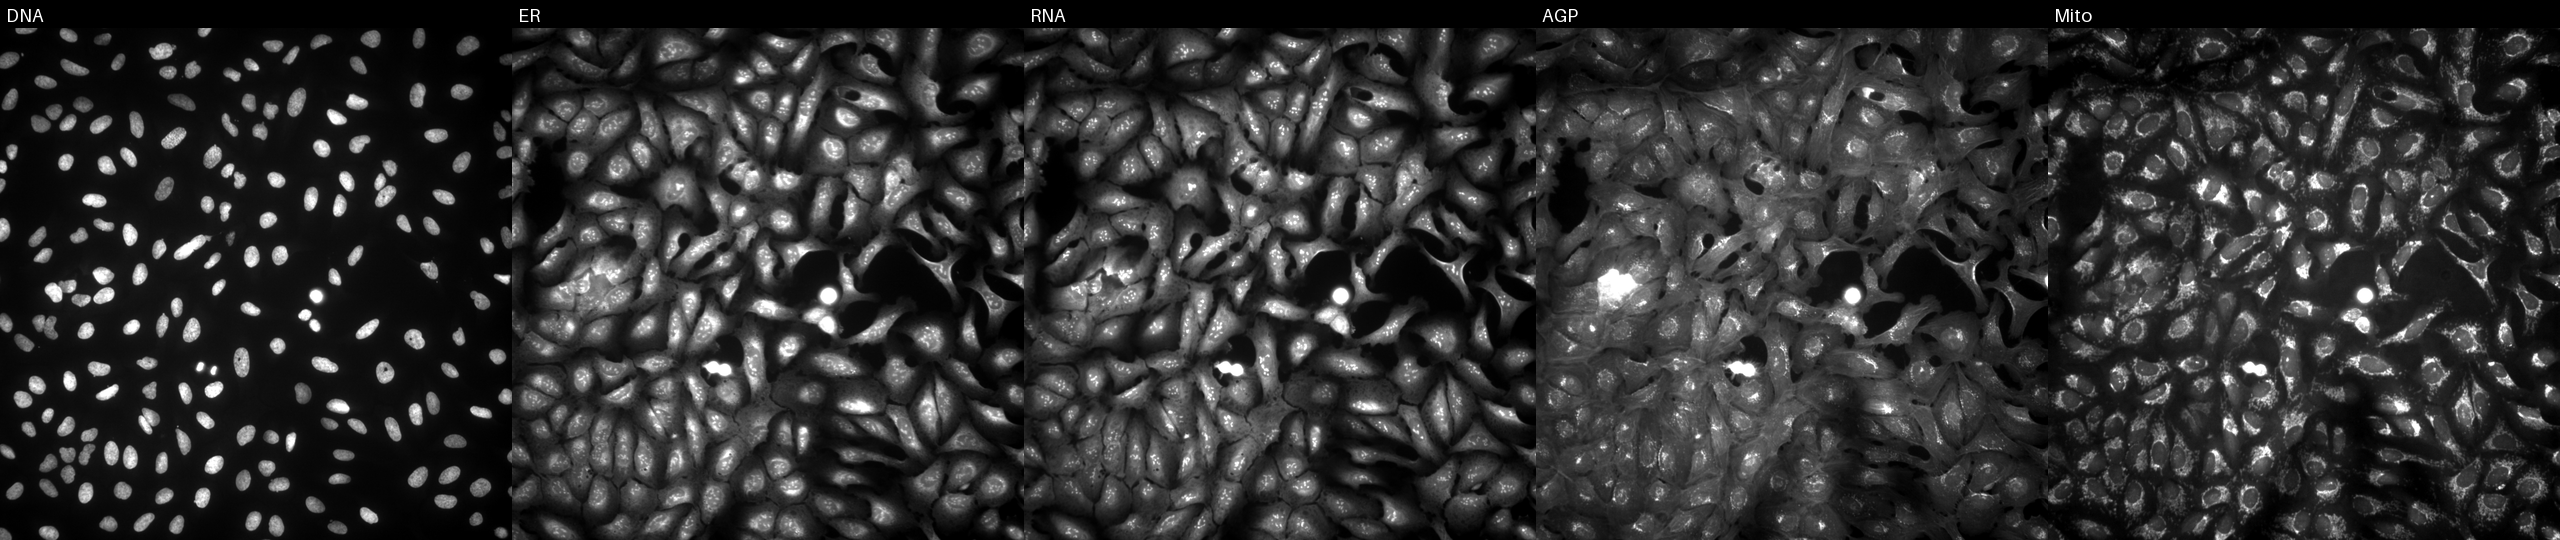
This image strip shows the five Cell Painting channels for a single field of U2OS cells with CEACAM1 overexpressed (ORF). The five panels, left to right, show DNA, ER, RNA, AGP, and Mito. Source 4, plate BR00123506, well E01.